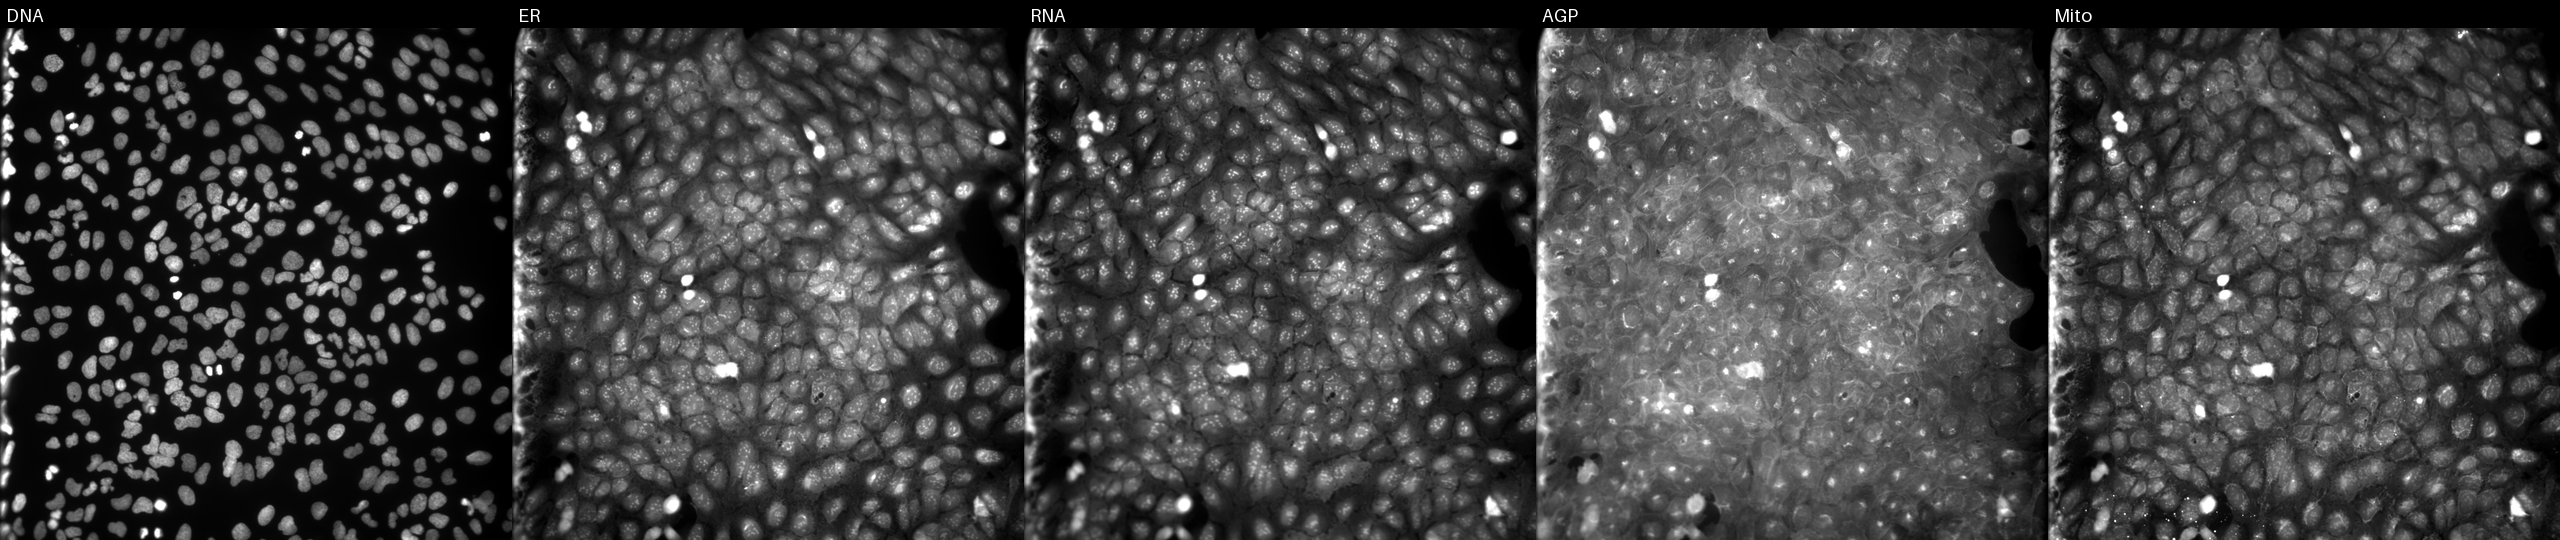
Channels (left→right): DNA, ER, RNA, AGP, and Mito. U2OS osteosarcoma cells treated with a small-molecule compound (InChIKey SAOLVHFXHTZATP-UHFFFAOYSA-N) (JUMP id JCP2022_081951). Cell Painting assay, JUMP-CP dataset.